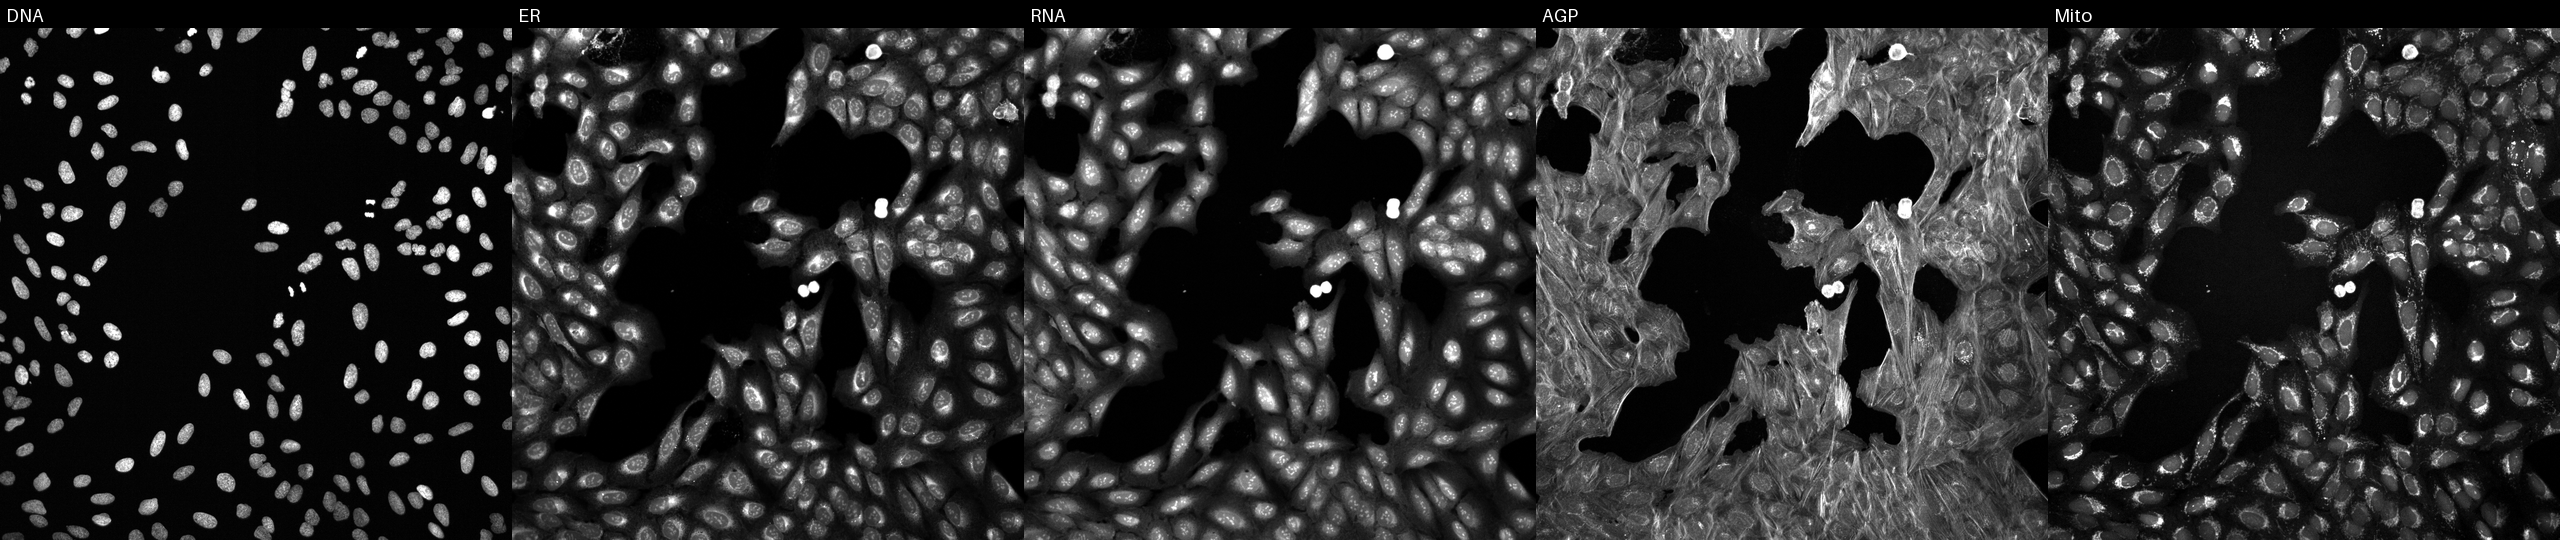
JUMP Cell Painting — TARGET2 plate. U2OS cells exposed to a small-molecule compound (InChIKey GUUGZPSUOTWOMD-UHFFFAOYSA-N) [SMILES: Oc1ccc(C(O)O)[nH]1] (JUMP id JCP2022_027911). Panels show, left to right, DNA (nuclei); ER (endoplasmic reticulum); RNA (nucleoli and cytoplasmic RNA); AGP (actin cytoskeleton, Golgi, and plasma membrane); Mito (mitochondria).